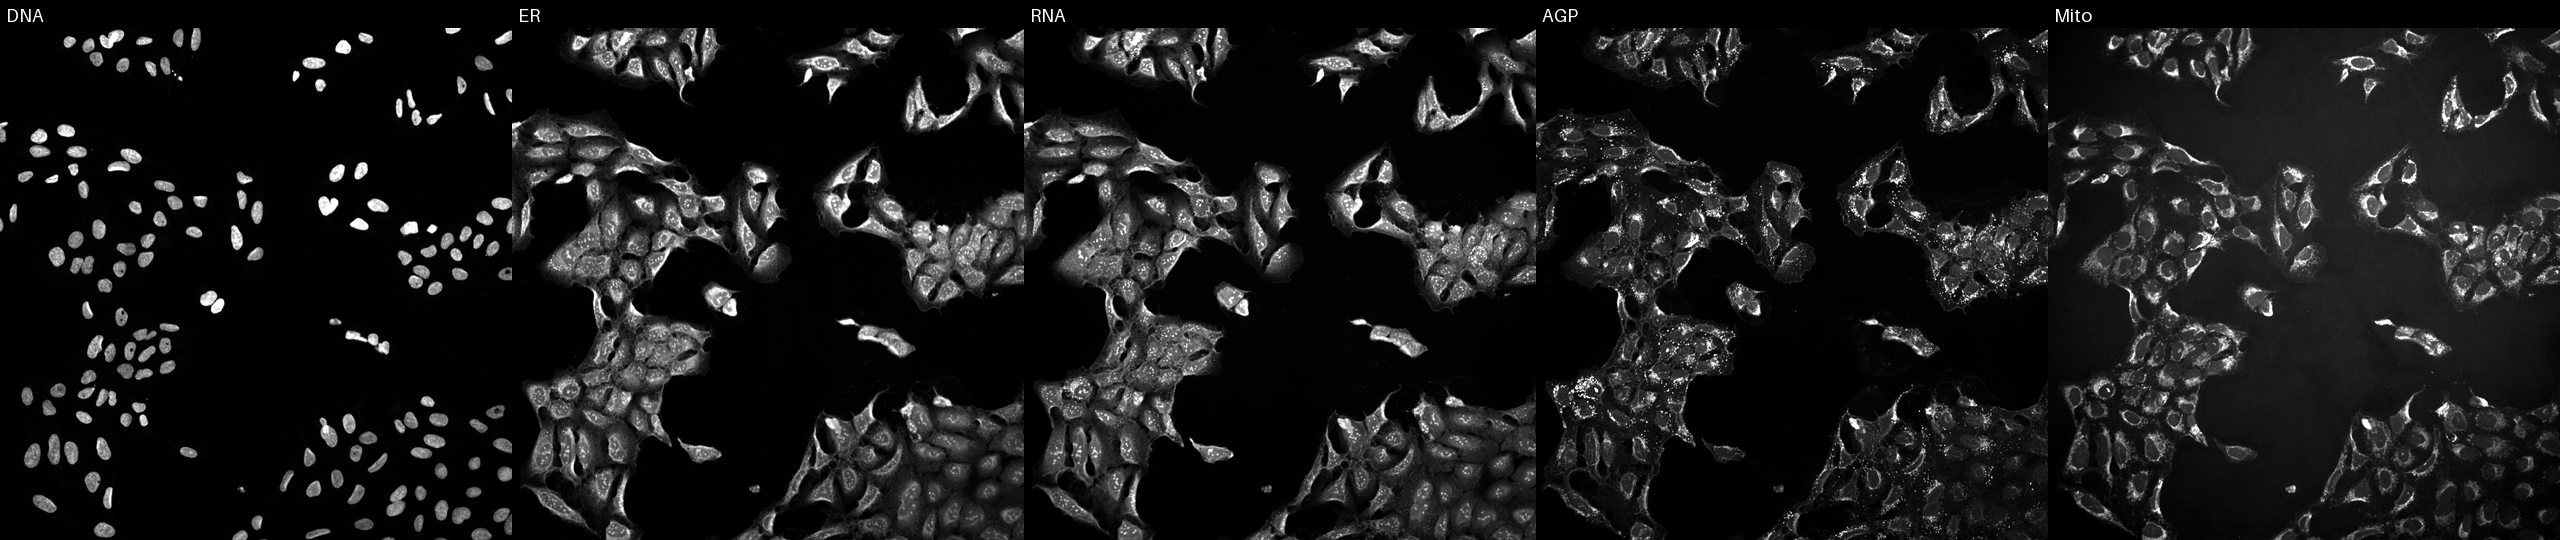
Panels show, left to right, Hoechst 33342, concanavalin A, SYTO 14, phalloidin and WGA, MitoTracker. U2OS osteosarcoma cells treated with a small-molecule compound. Cell Painting assay, JUMP-CP dataset.